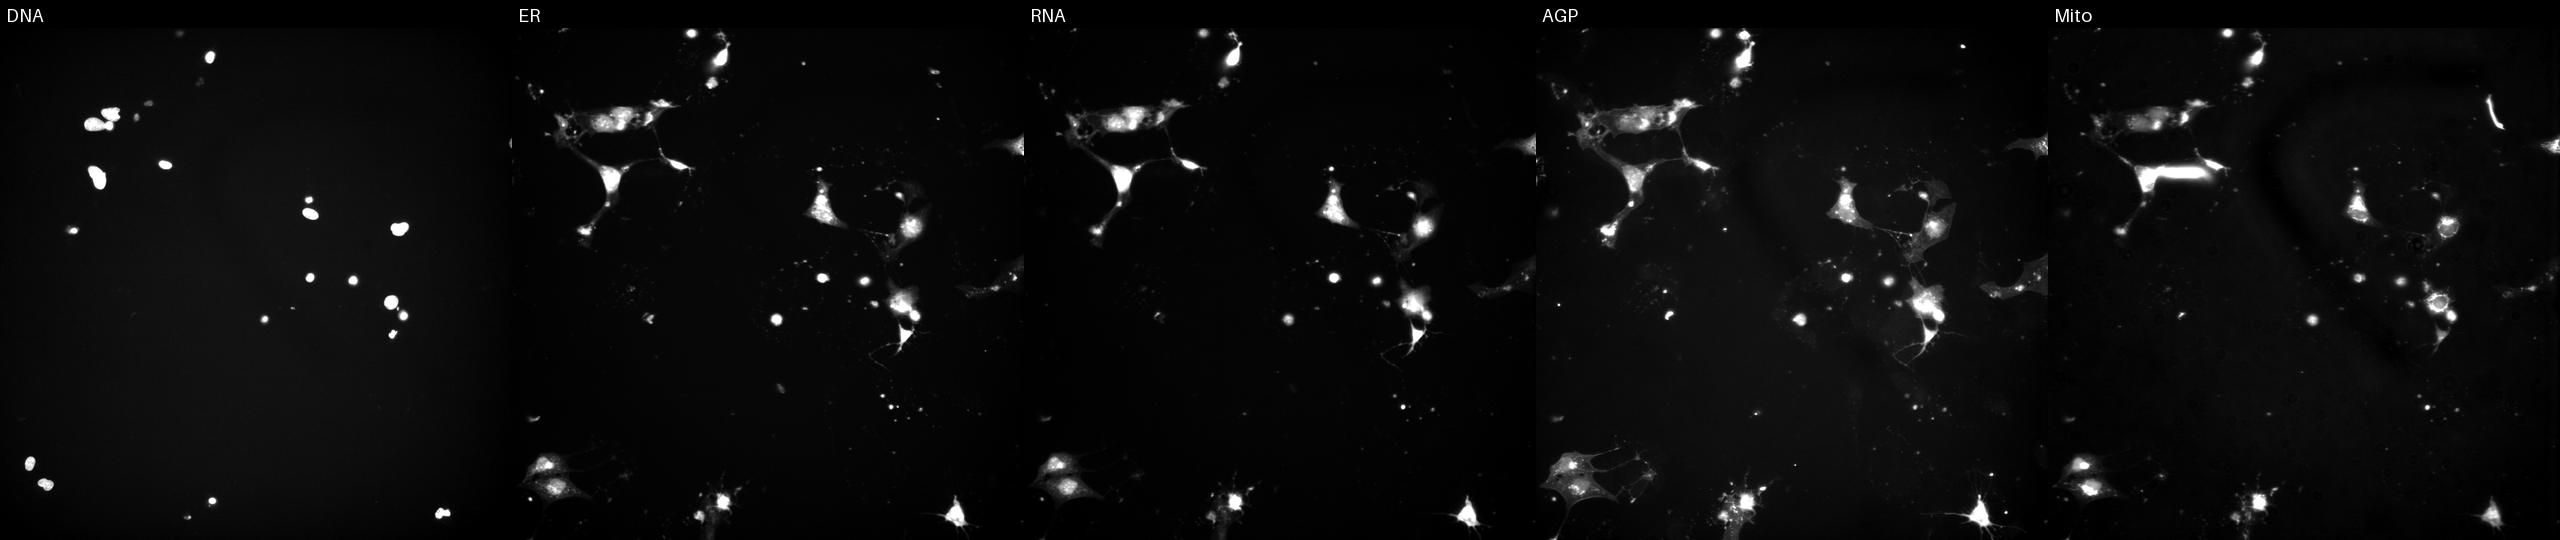
JUMP Cell Painting — TARGET2 plate. U2OS cells treated with a small-molecule compound (InChIKey PBCZSGKMGDDXIJ-UHFFFAOYSA-N) (JUMP id JCP2022_067441). Panels show, left to right, Hoechst 33342, concanavalin A, SYTO 14, phalloidin and WGA, MitoTracker. Source 3, plate JCPQC053, well G12.